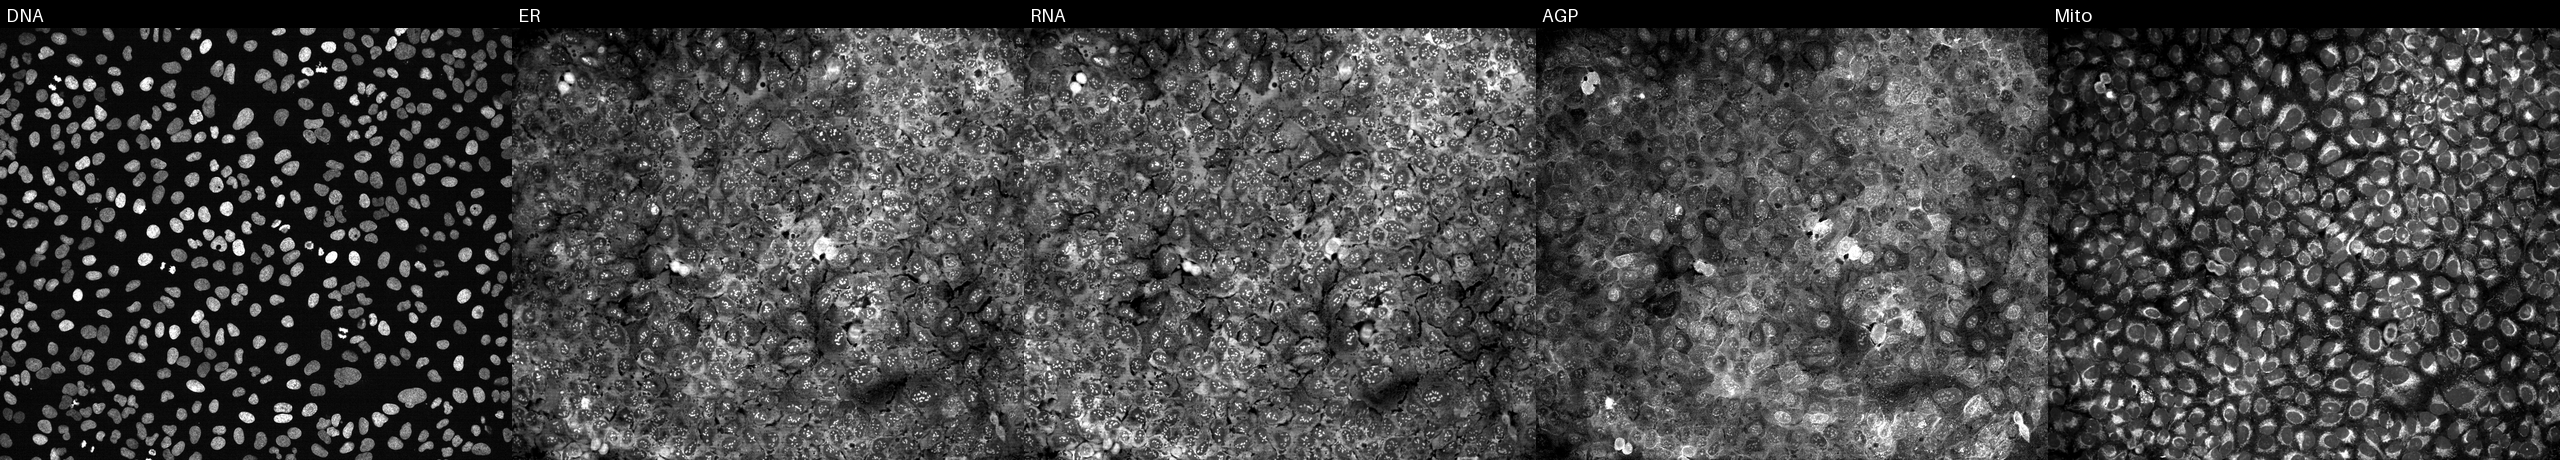
Channels (left→right): DNA (nuclei); ER (endoplasmic reticulum); RNA (nucleoli and cytoplasmic RNA); AGP (actin cytoskeleton, Golgi, and plasma membrane); Mito (mitochondria). U2OS osteosarcoma cells with no CRISPR guide (negative control) (JUMP id JCP2022_800001). Cell Painting assay, JUMP-CP dataset.